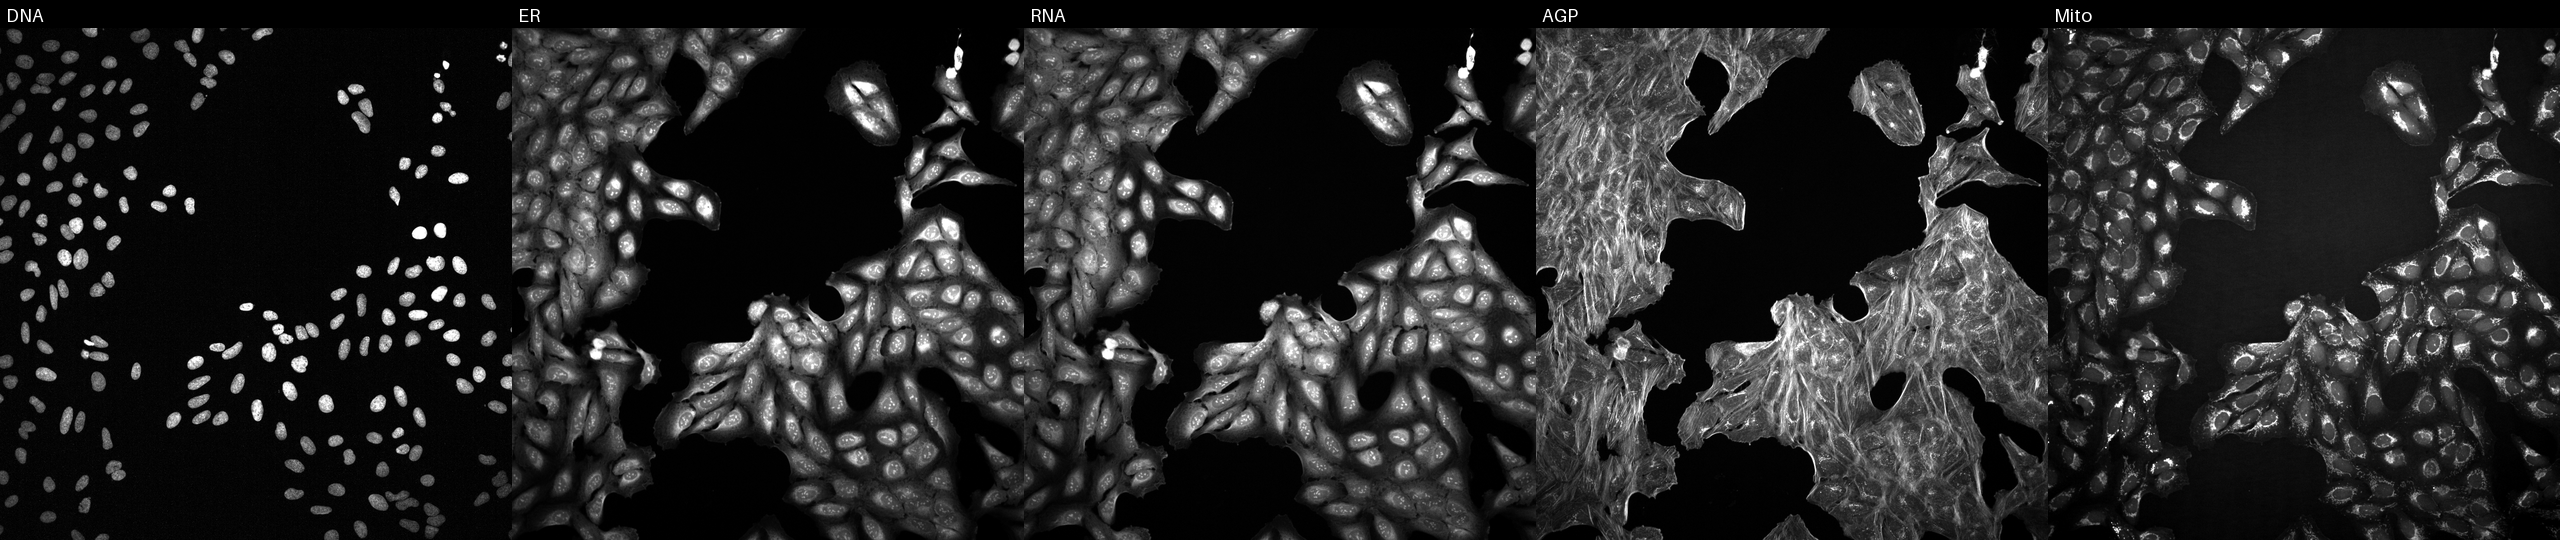
Panels show, left to right, DNA, ER, RNA, AGP, and Mito. U2OS osteosarcoma cells with an unidentified perturbation (not annotated in JUMP metadata). Cell Painting assay, JUMP-CP dataset. Source 2, plate 1053601756, well L06.